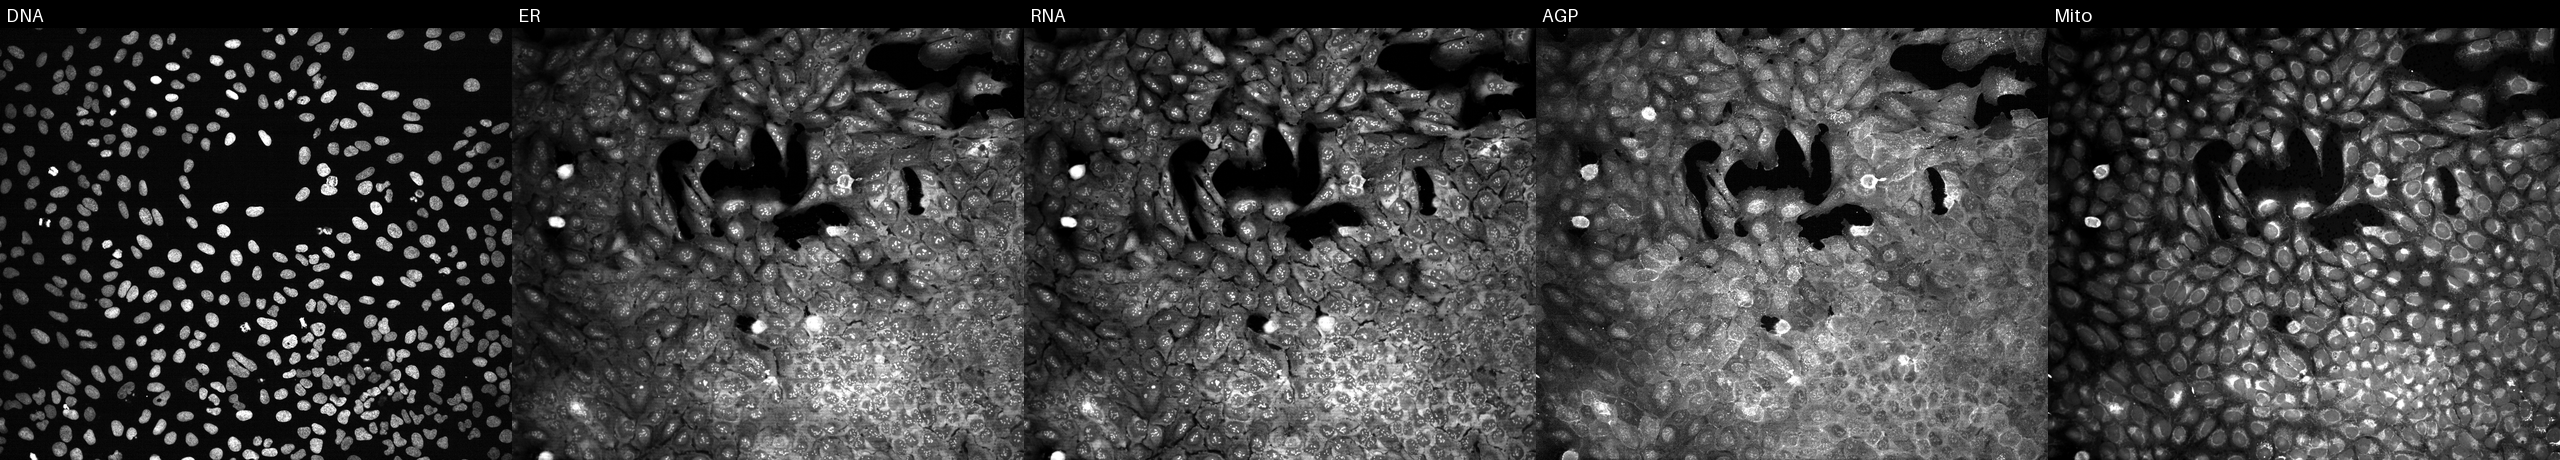
This image strip shows the five Cell Painting channels for a single field of U2OS cells with no CRISPR guide (negative control). Panels show, left to right, DNA, ER, RNA, AGP, and Mito.